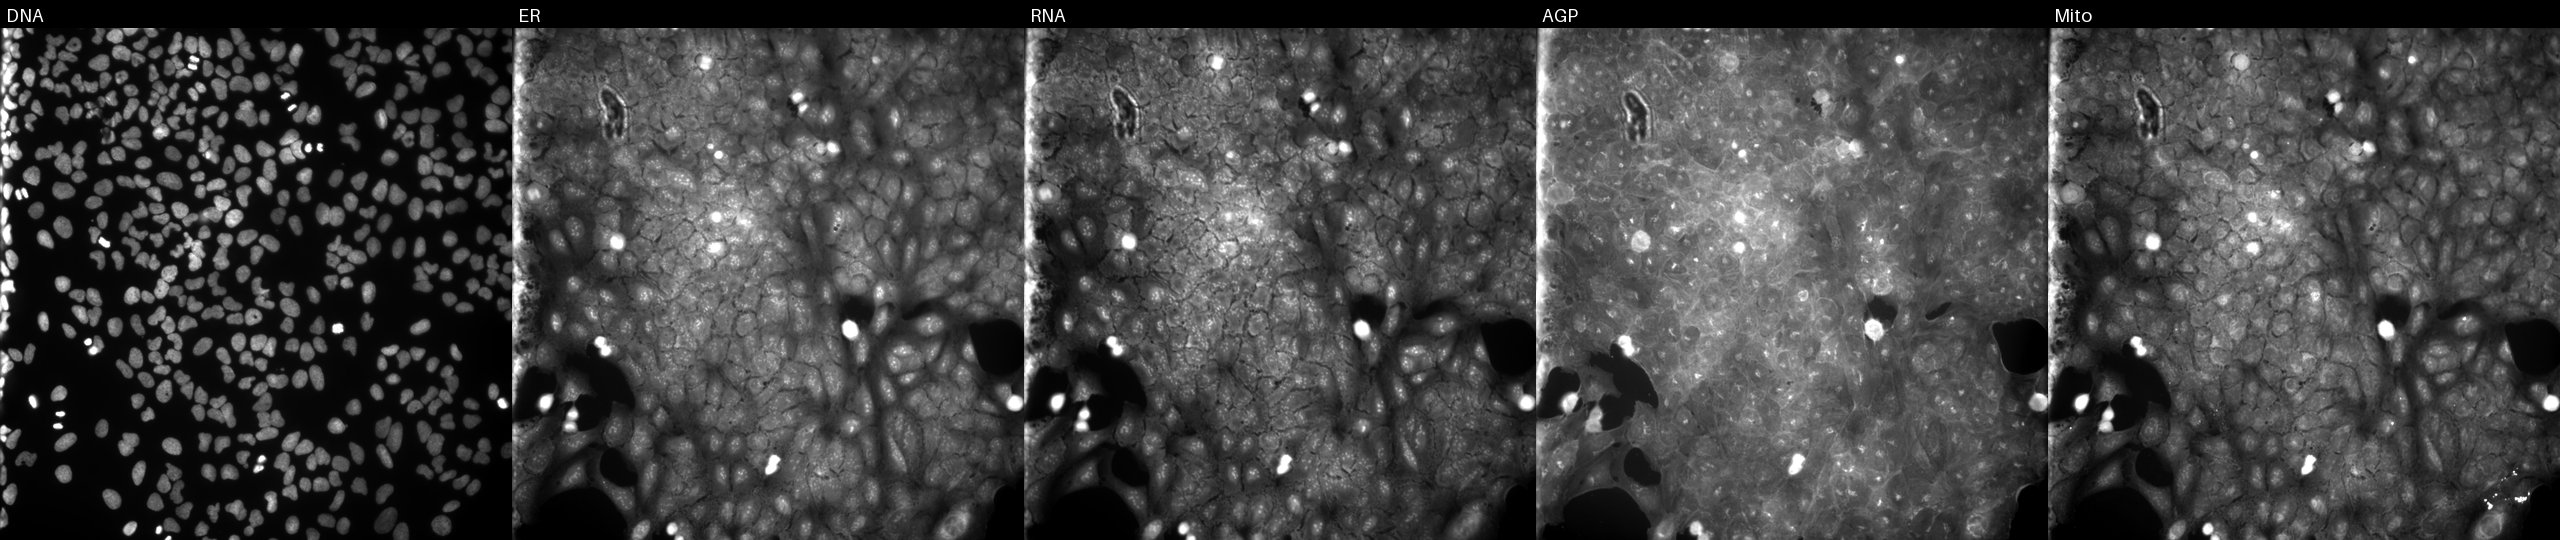
This image strip shows the five Cell Painting channels for a single field of U2OS cells perturbed with a small-molecule compound. Channels (left→right): DNA (nuclei); ER (endoplasmic reticulum); RNA (nucleoli and cytoplasmic RNA); AGP (actin cytoskeleton, Golgi, and plasma membrane); Mito (mitochondria).